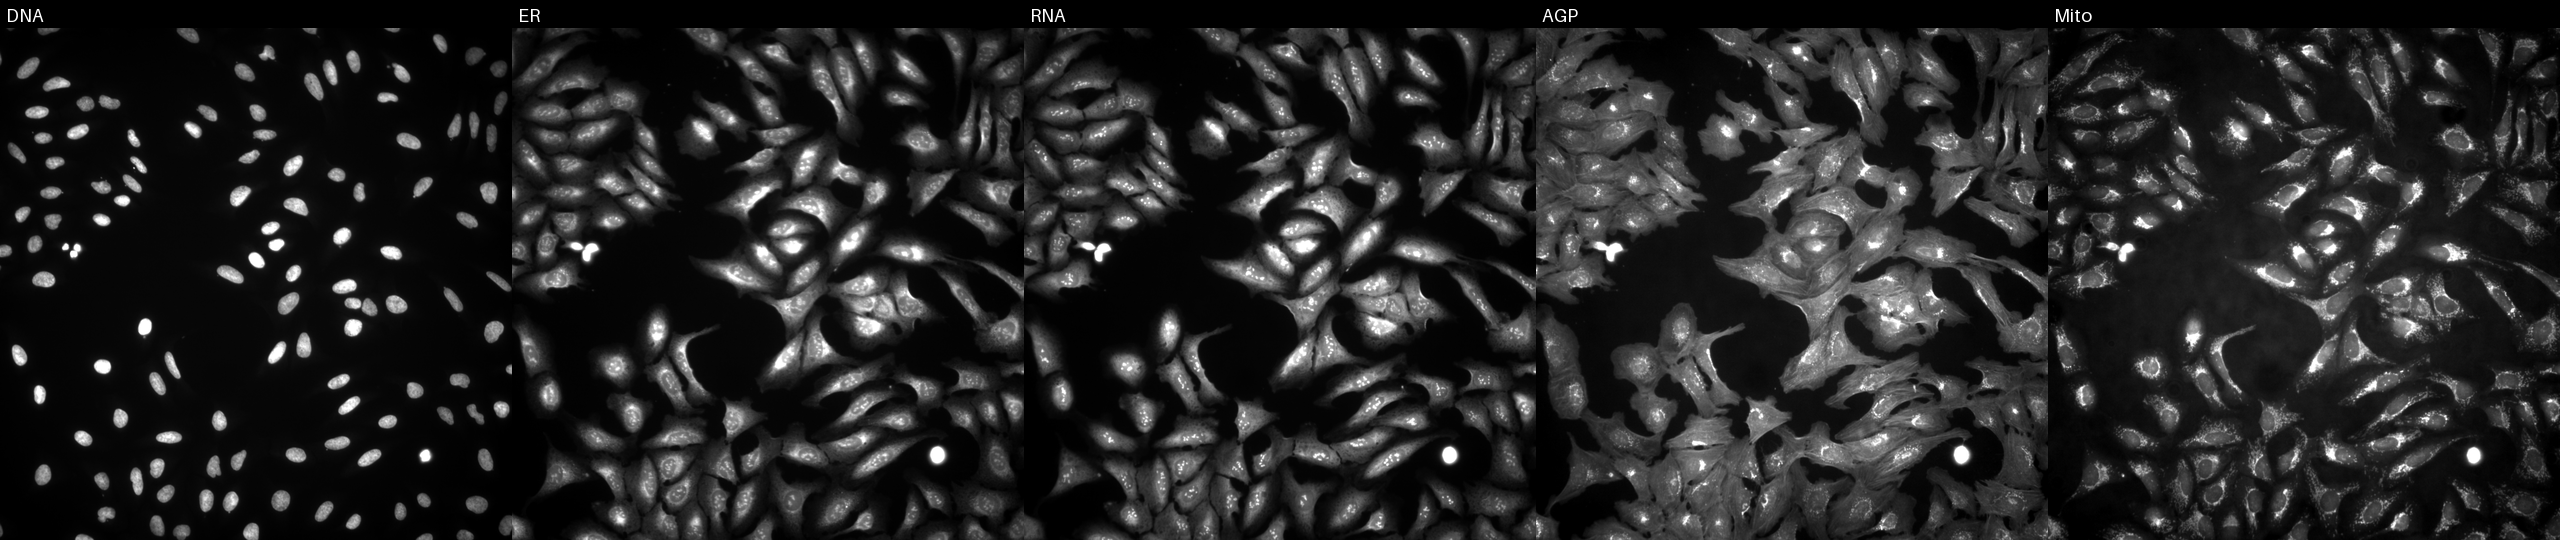
Channels (left→right): DNA (nuclei); ER (endoplasmic reticulum); RNA (nucleoli and cytoplasmic RNA); AGP (actin cytoskeleton, Golgi, and plasma membrane); Mito (mitochondria). U2OS osteosarcoma cells with NRG4 overexpressed (ORF) (JUMP id JCP2022_904662). Cell Painting assay, JUMP-CP dataset.